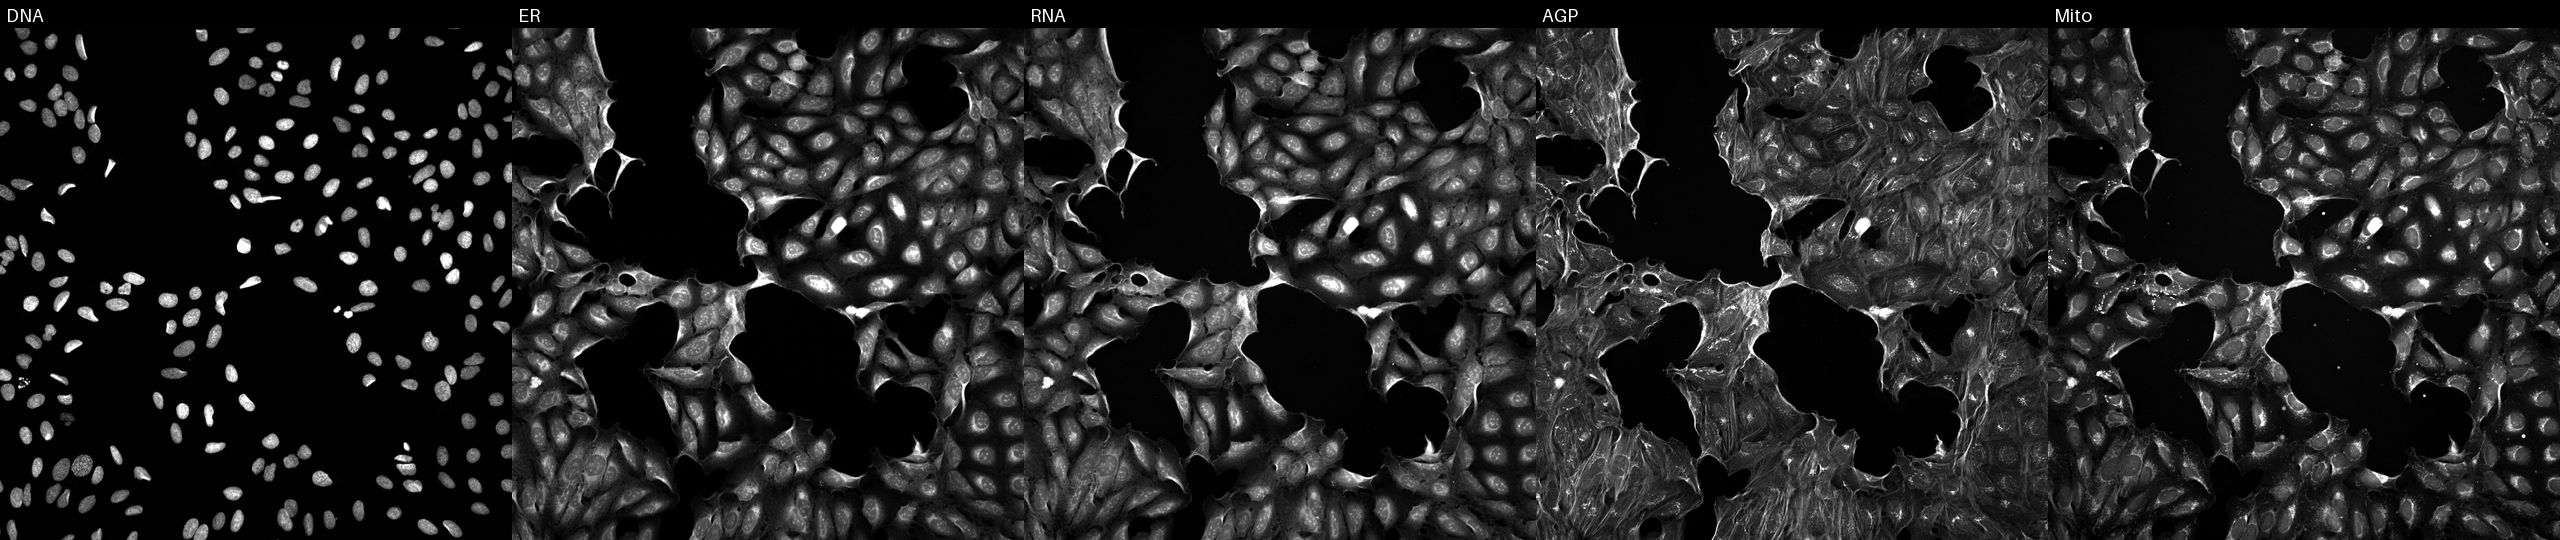
Five-channel Cell Painting image of U2OS cells exposed to a small-molecule compound (InChIKey SBDNJUWAMKYJOX-UHFFFAOYSA-N) (JUMP id JCP2022_082046). The five panels, left to right, show DNA, ER, RNA, AGP, and Mito. Source 5, plate ACPJUM051, well L02.